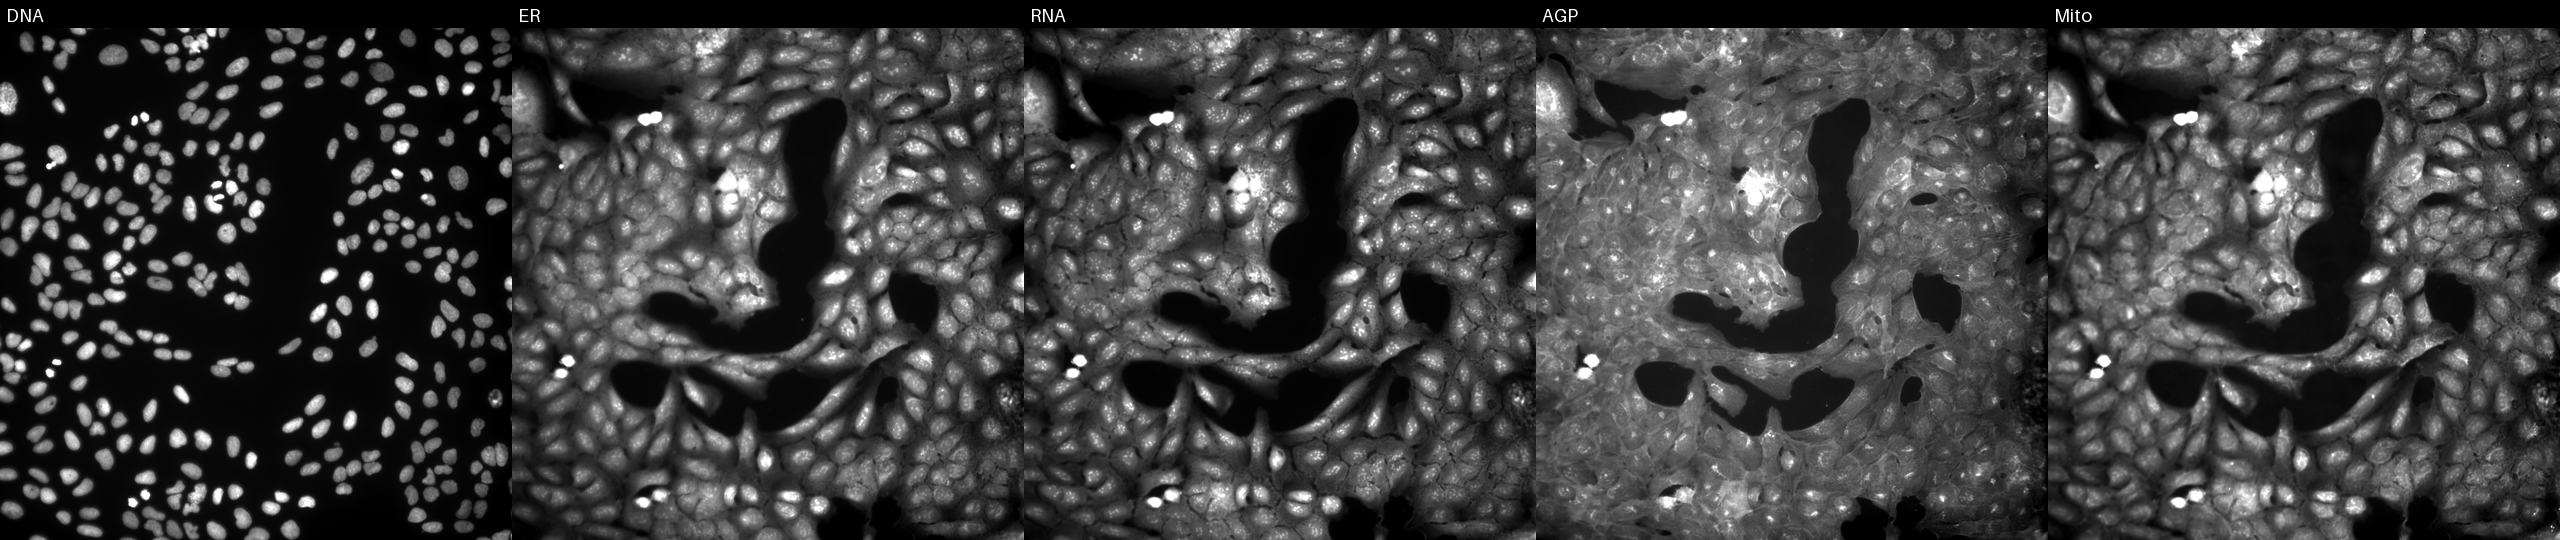
From left to right: DNA (nuclei); ER (endoplasmic reticulum); RNA (nucleoli and cytoplasmic RNA); AGP (actin cytoskeleton, Golgi, and plasma membrane); Mito (mitochondria). U2OS osteosarcoma cells exposed to a small-molecule compound (InChIKey RTMBQGSBLPEFND-UHFFFAOYSA-N). Cell Painting assay, JUMP-CP dataset.